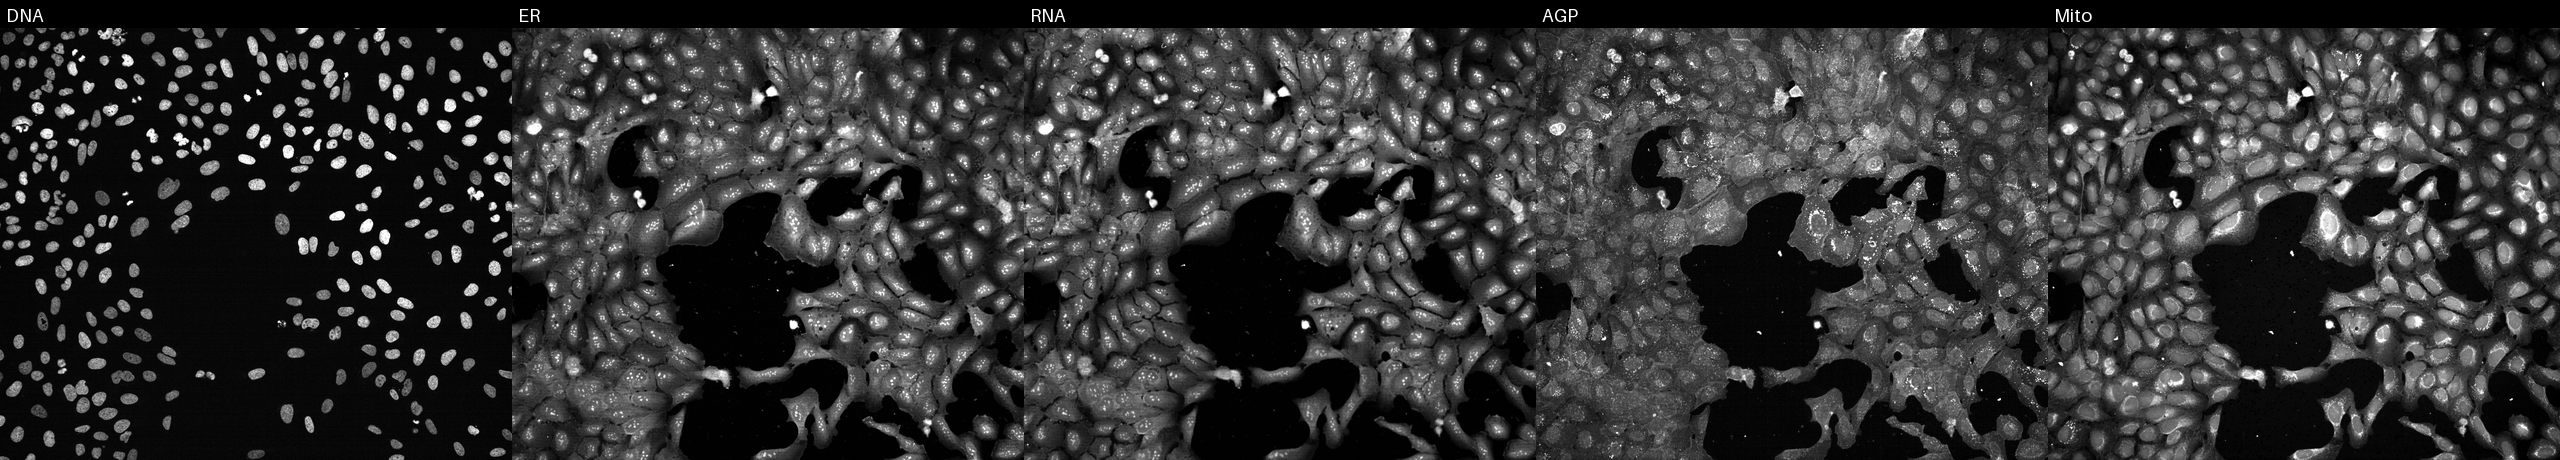
From left to right: Hoechst 33342, concanavalin A, SYTO 14, phalloidin and WGA, MitoTracker. U2OS osteosarcoma cells CRISPR-edited to disrupt HMOX2. Cell Painting assay, JUMP-CP dataset.